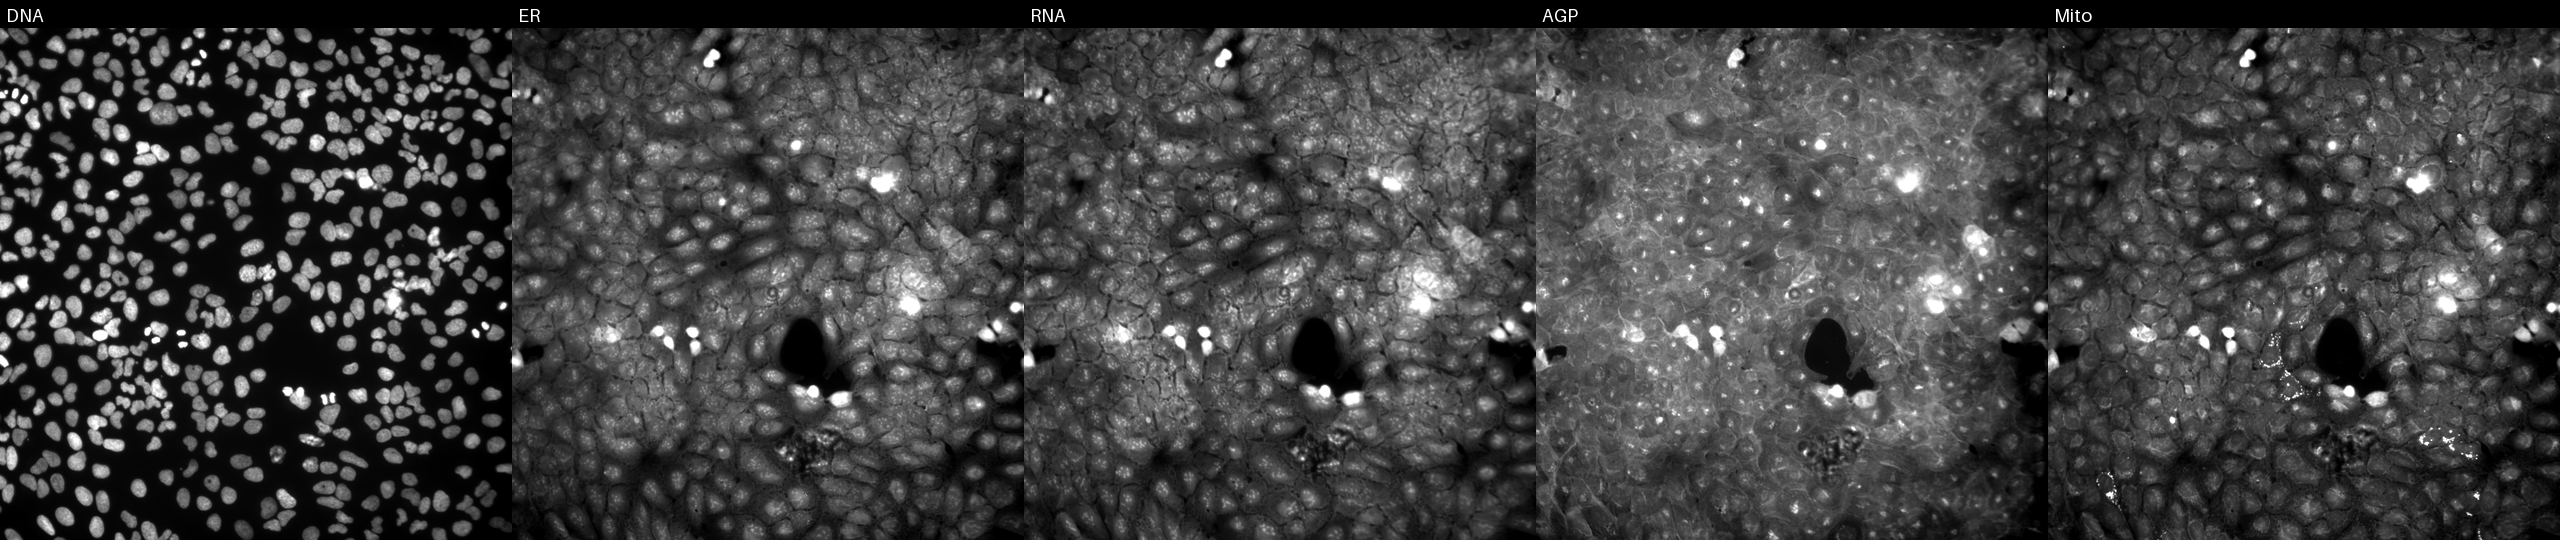
This image strip shows the five Cell Painting channels for a single field of U2OS cells exposed to the positive-control compound quinidine (JUMP id JCP2022_050797). The five panels, left to right, show DNA, ER, RNA, AGP, and Mito.